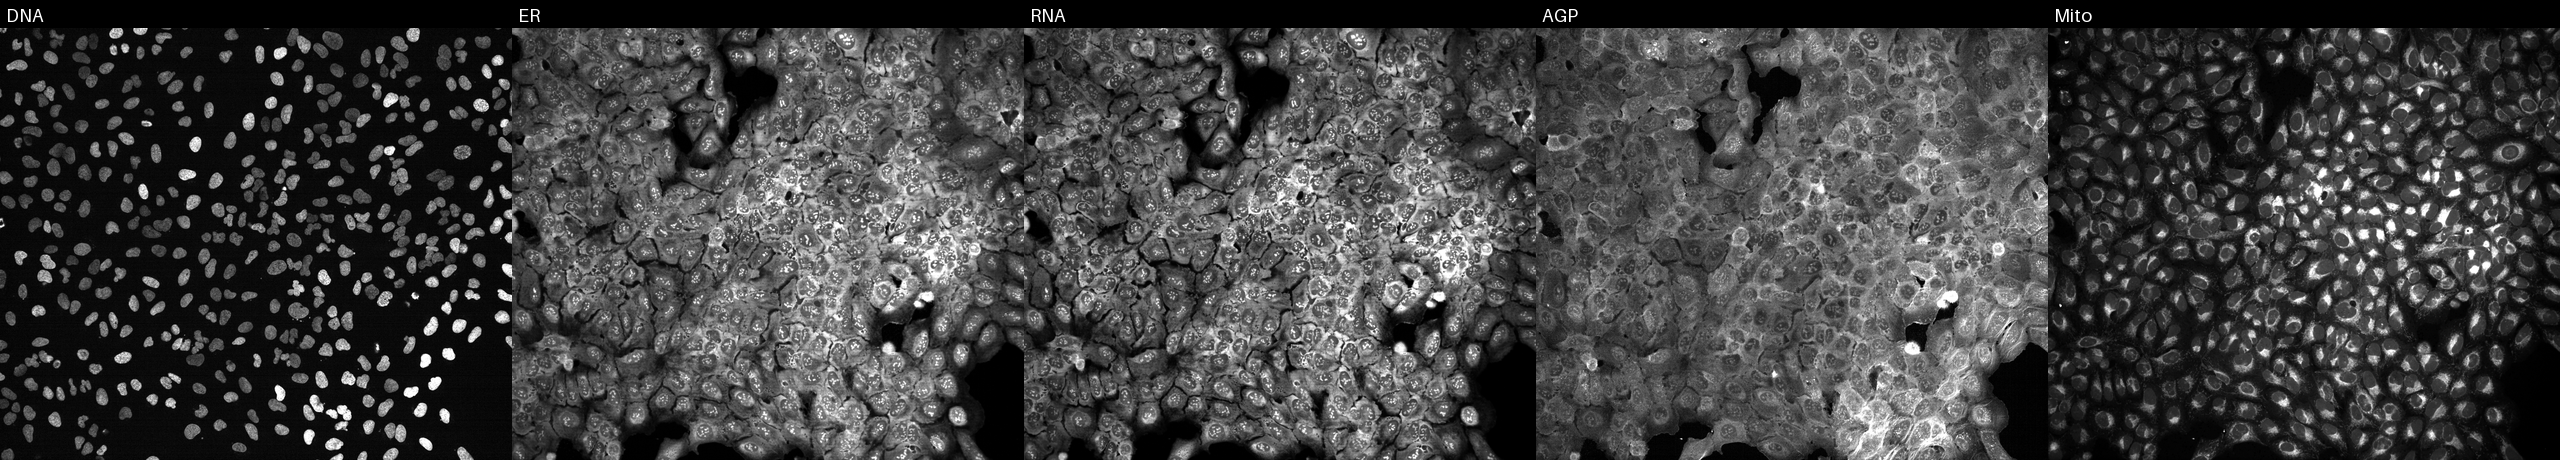
High-content fluorescence microscopy (Cell Painting). Cell line: U2OS. Perturbation: following CRISPR knockout of DLAT (JUMP id JCP2022_801824). Channels (left→right): DNA (nuclei); ER (endoplasmic reticulum); RNA (nucleoli and cytoplasmic RNA); AGP (actin cytoskeleton, Golgi, and plasma membrane); Mito (mitochondria).